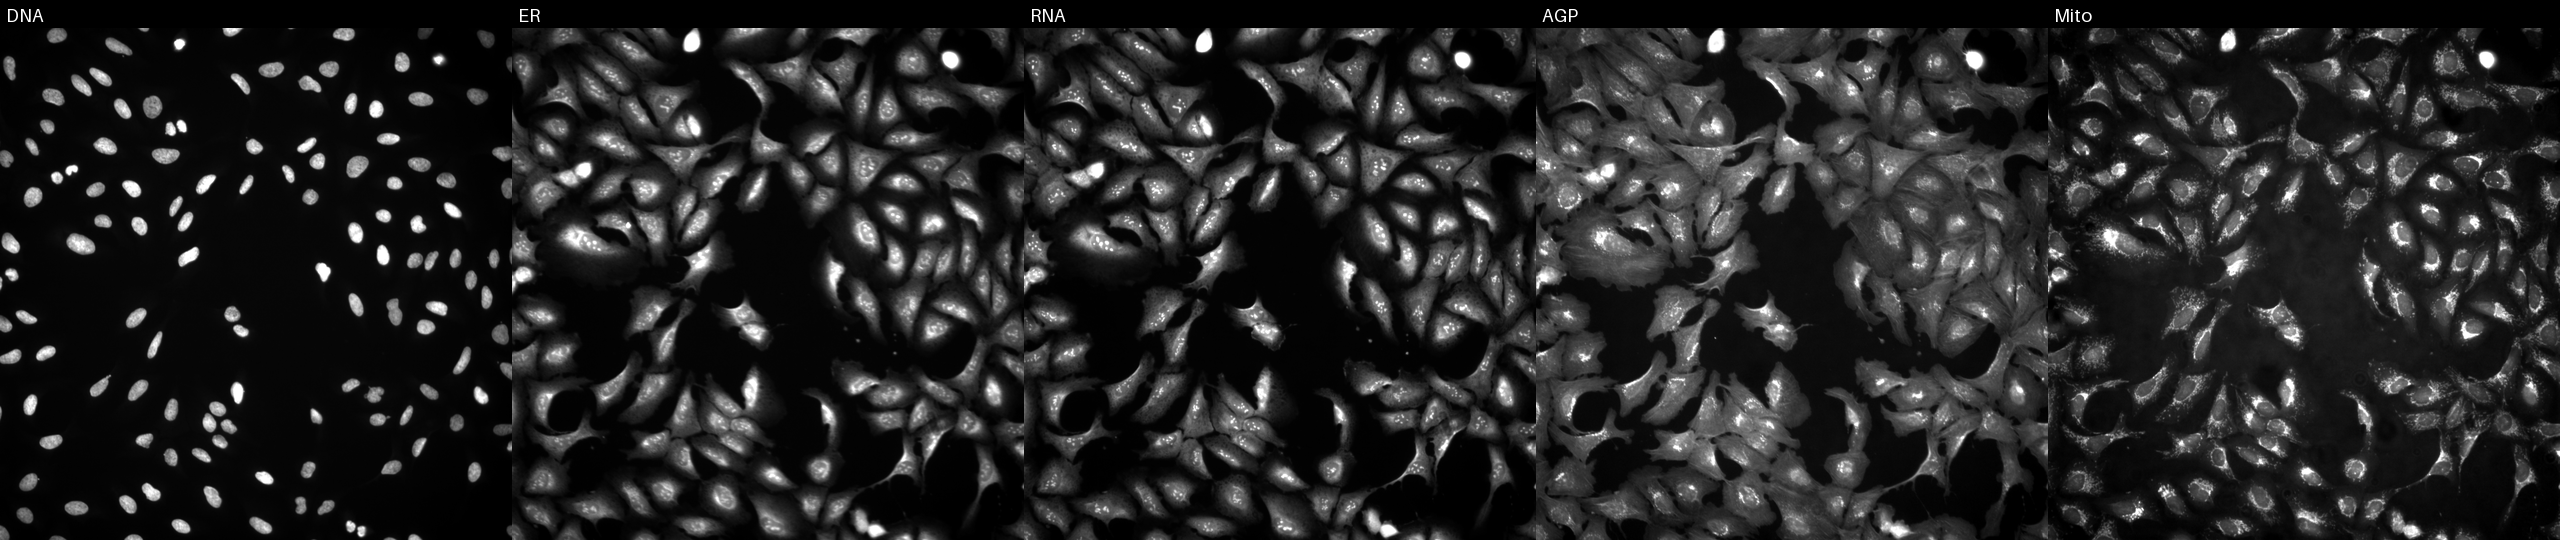
High-content fluorescence microscopy (Cell Painting). Cell line: U2OS. Perturbation: expressing LacZ (ORF negative control). From left to right: DNA, ER, RNA, AGP, and Mito. Source 4, plate BR00124787, well N09.